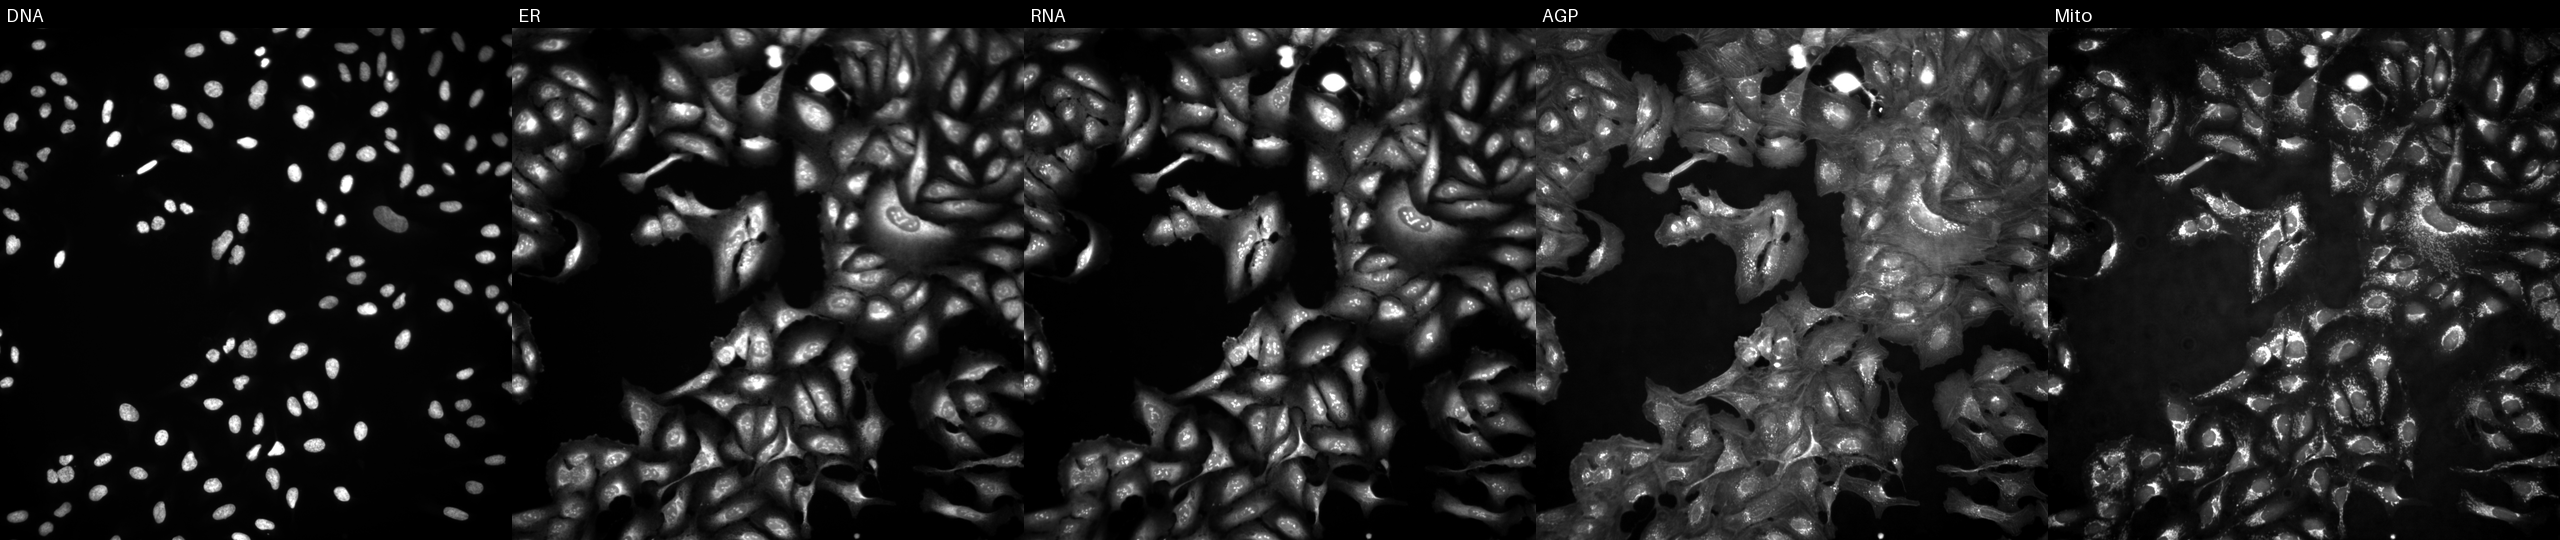
Five-channel Cell Painting image of U2OS cells untreated (empty-well control). Panels show, left to right, DNA, ER, RNA, AGP, and Mito.